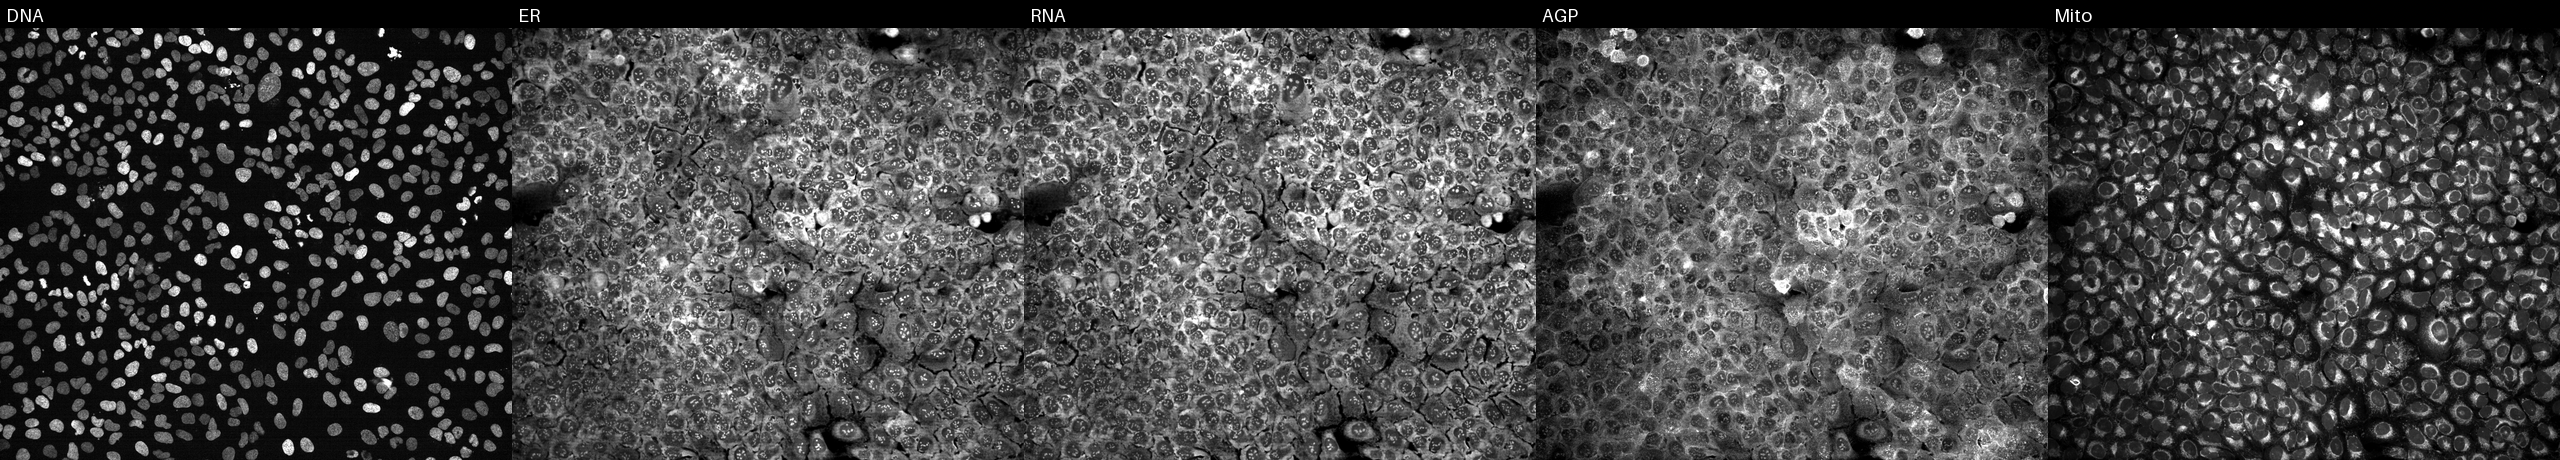
JUMP Cell Painting — CRISPR plate. U2OS cells following CRISPR knockout of ADSL (JUMP id JCP2022_800286). From left to right: DNA (nuclei); ER (endoplasmic reticulum); RNA (nucleoli and cytoplasmic RNA); AGP (actin cytoskeleton, Golgi, and plasma membrane); Mito (mitochondria). Source 13, plate CP-CC9-R4-03, well I14.